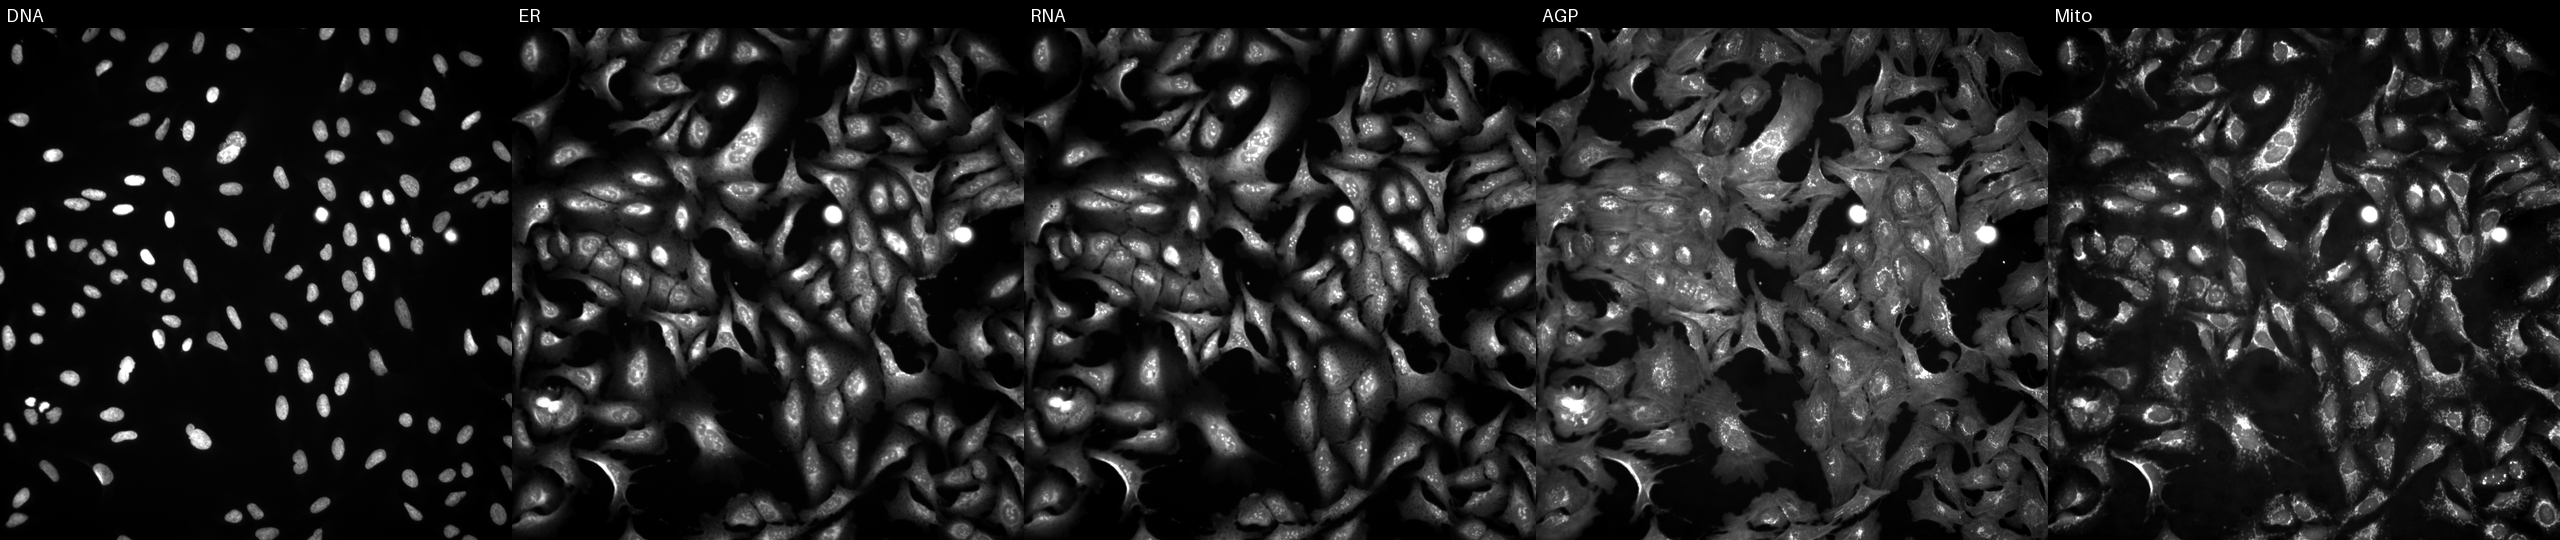
JUMP Cell Painting — ORF plate. U2OS cells overexpressing FASTKD3 via ORF transduction (JUMP id JCP2022_914156). Panels show, left to right, DNA (nuclei); ER (endoplasmic reticulum); RNA (nucleoli and cytoplasmic RNA); AGP (actin cytoskeleton, Golgi, and plasma membrane); Mito (mitochondria).